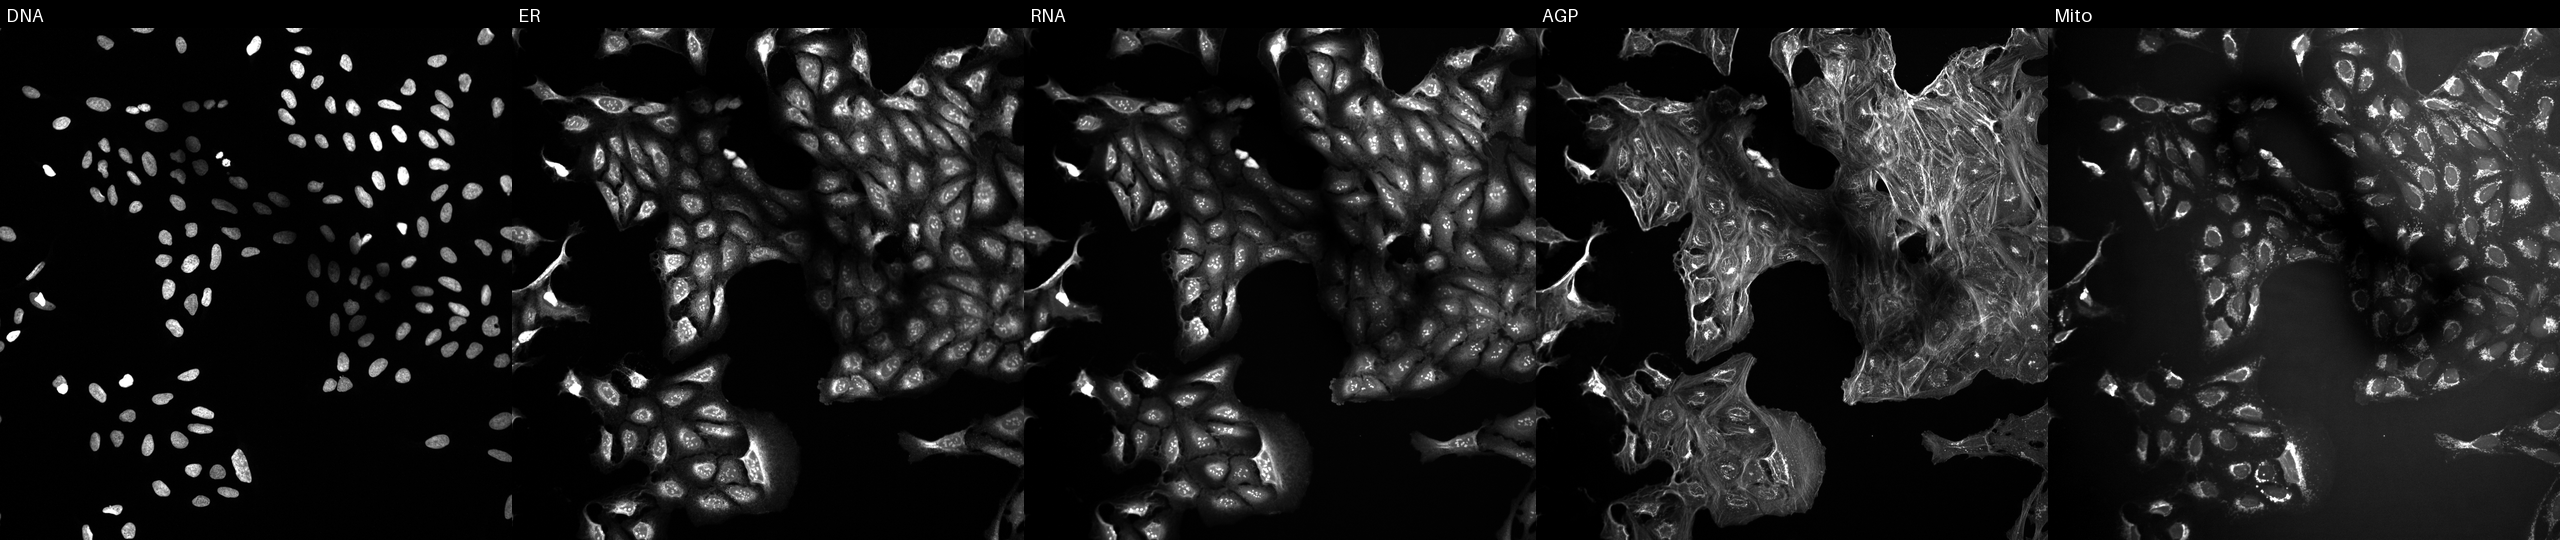
Five-channel Cell Painting image of U2OS cells perturbed with a small-molecule compound (InChIKey NMUSYJAQQFHJEW-UHFFFAOYSA-N). From left to right: Hoechst 33342, concanavalin A, SYTO 14, phalloidin and WGA, MitoTracker. Source 10, plate Dest210727-153003, well H20.